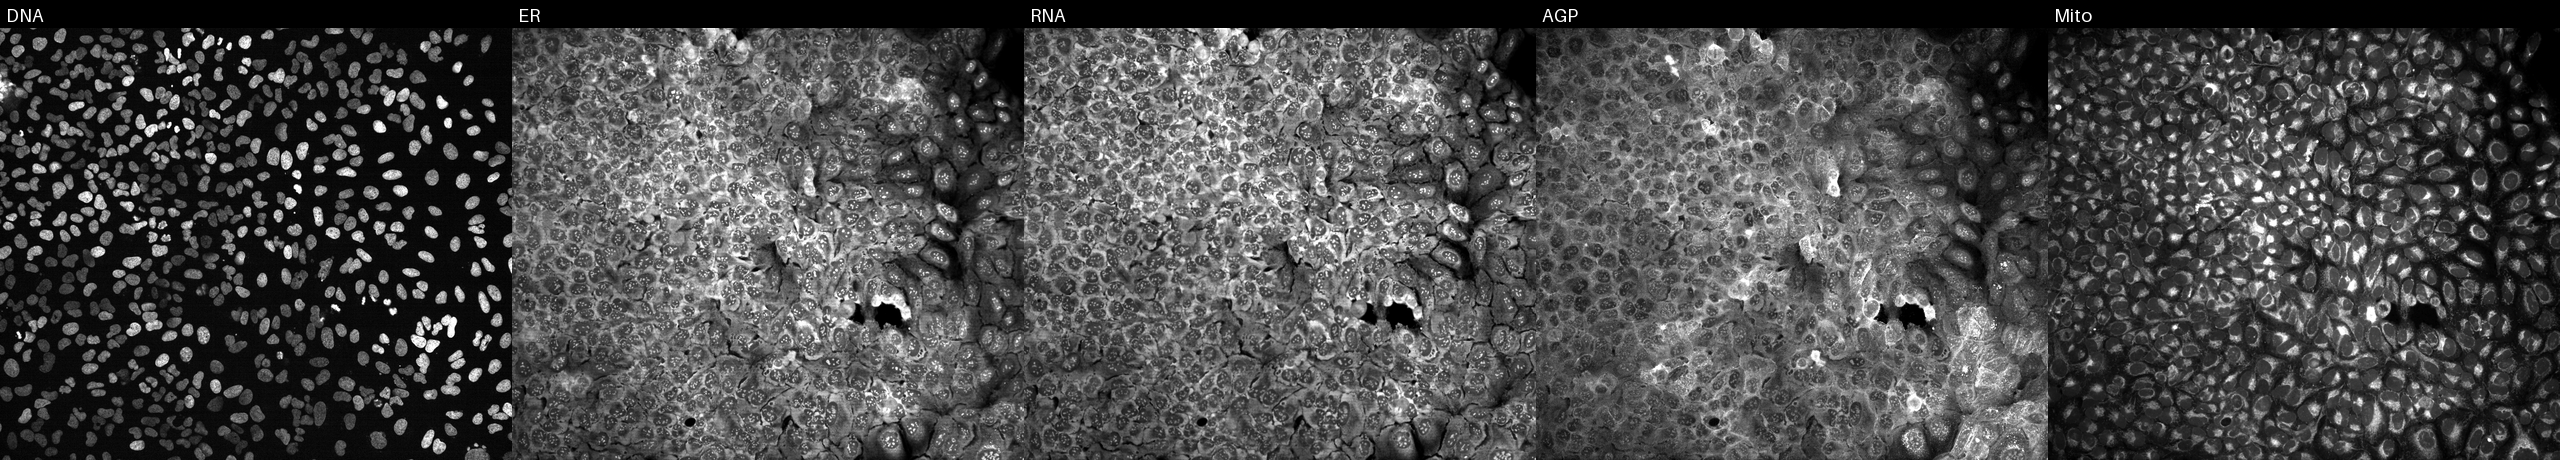
JUMP Cell Painting — CRISPR plate. U2OS cells CRISPR-edited to disrupt DMBT1 (JUMP id JCP2022_801841). The five panels, left to right, show Hoechst 33342, concanavalin A, SYTO 14, phalloidin and WGA, MitoTracker.